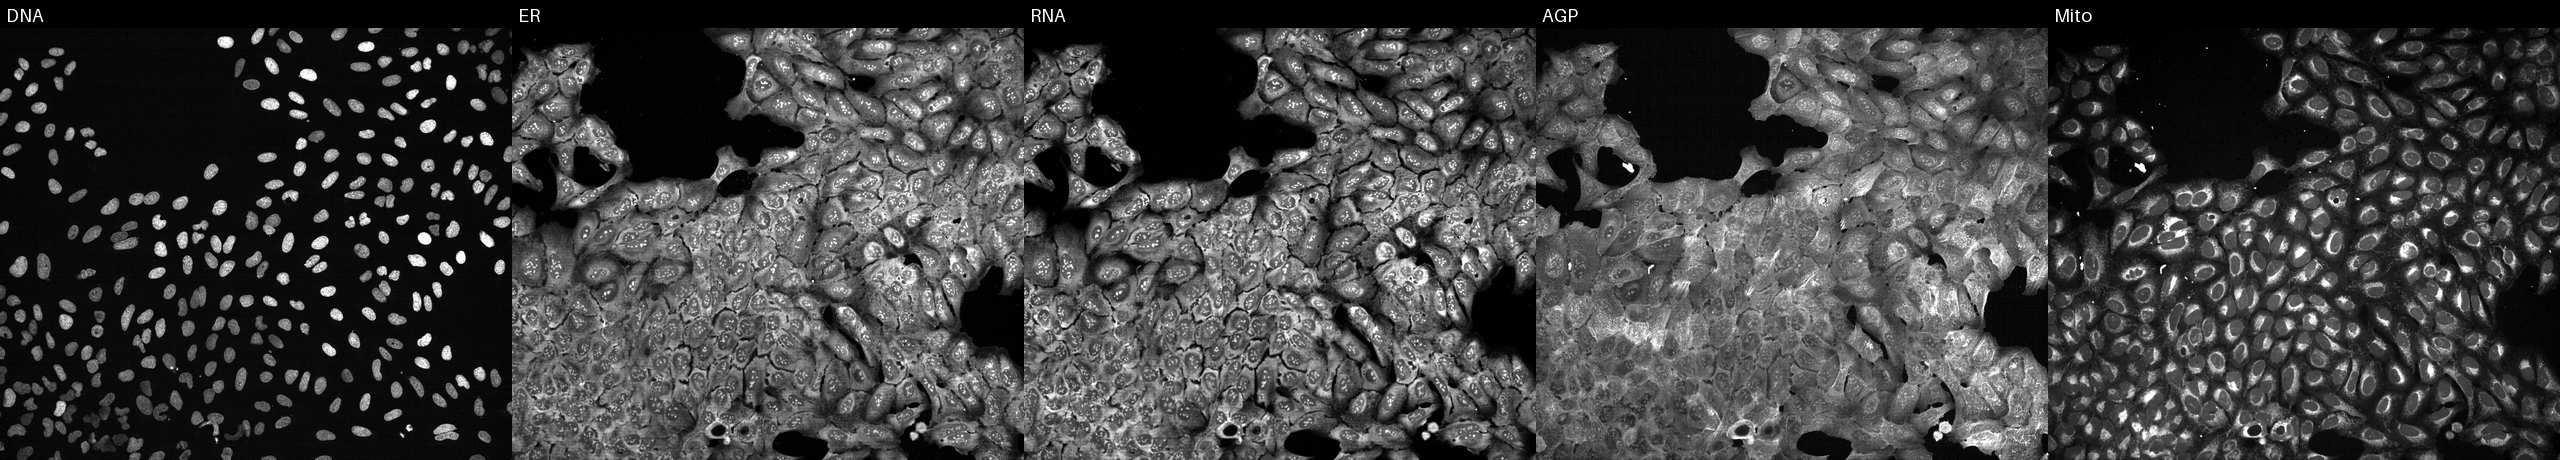
Five-channel Cell Painting image of U2OS cells following CRISPR knockout of SLC2A4. Panels show, left to right, DNA (nuclei); ER (endoplasmic reticulum); RNA (nucleoli and cytoplasmic RNA); AGP (actin cytoskeleton, Golgi, and plasma membrane); Mito (mitochondria).